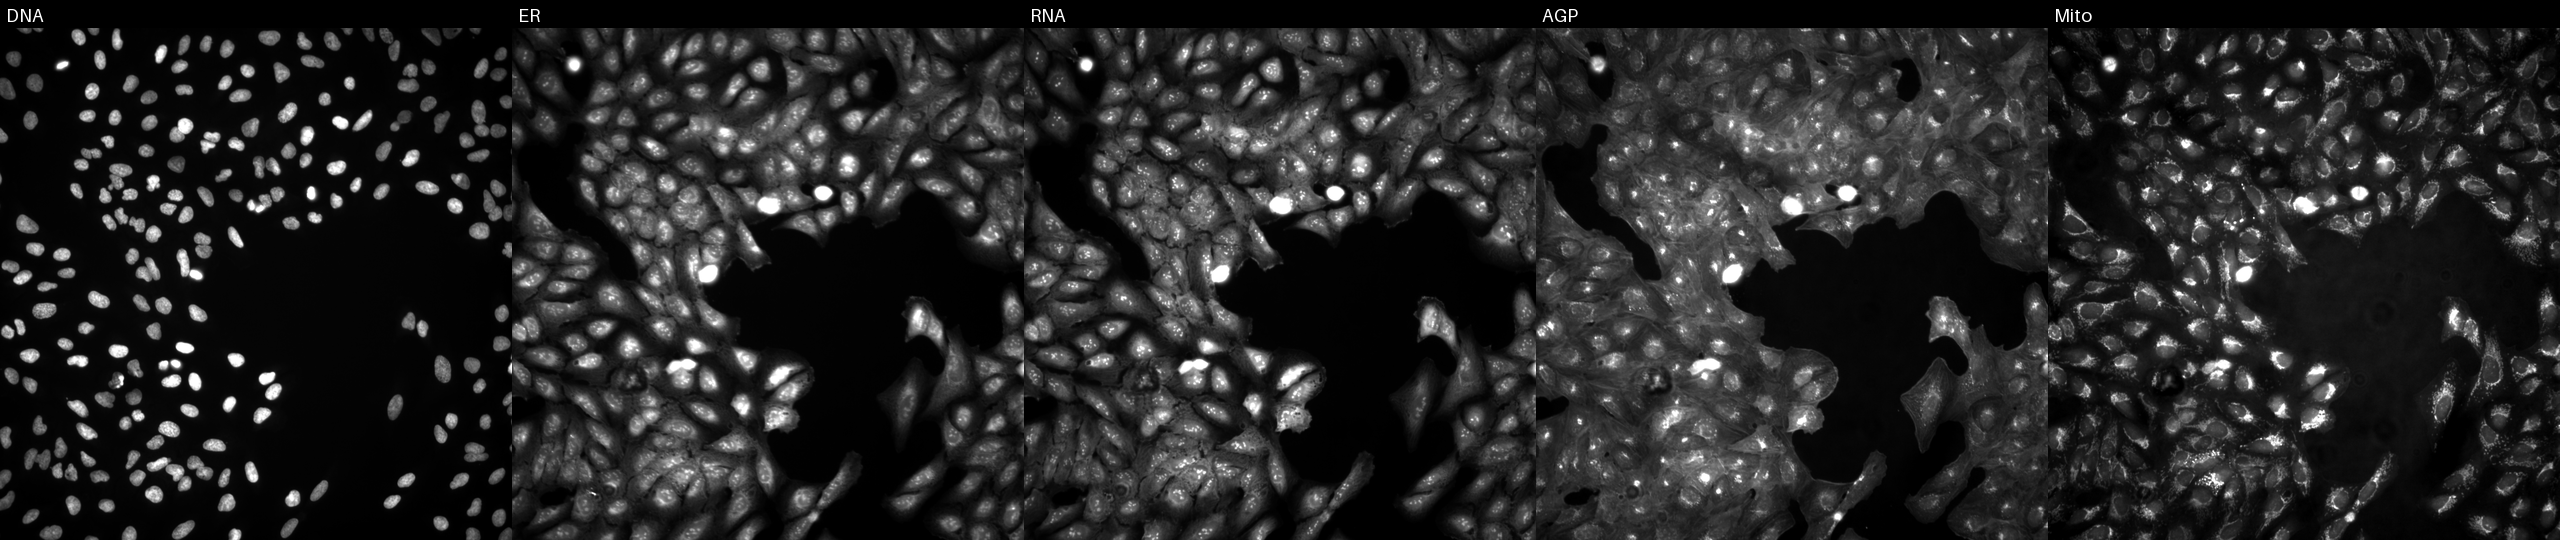
Five-channel Cell Painting image of U2OS cells in an empty control well (no perturbation) (JUMP id JCP2022_999999). Channels (left→right): Hoechst 33342, concanavalin A, SYTO 14, phalloidin and WGA, MitoTracker. Source 4, plate BR00123946, well F12.